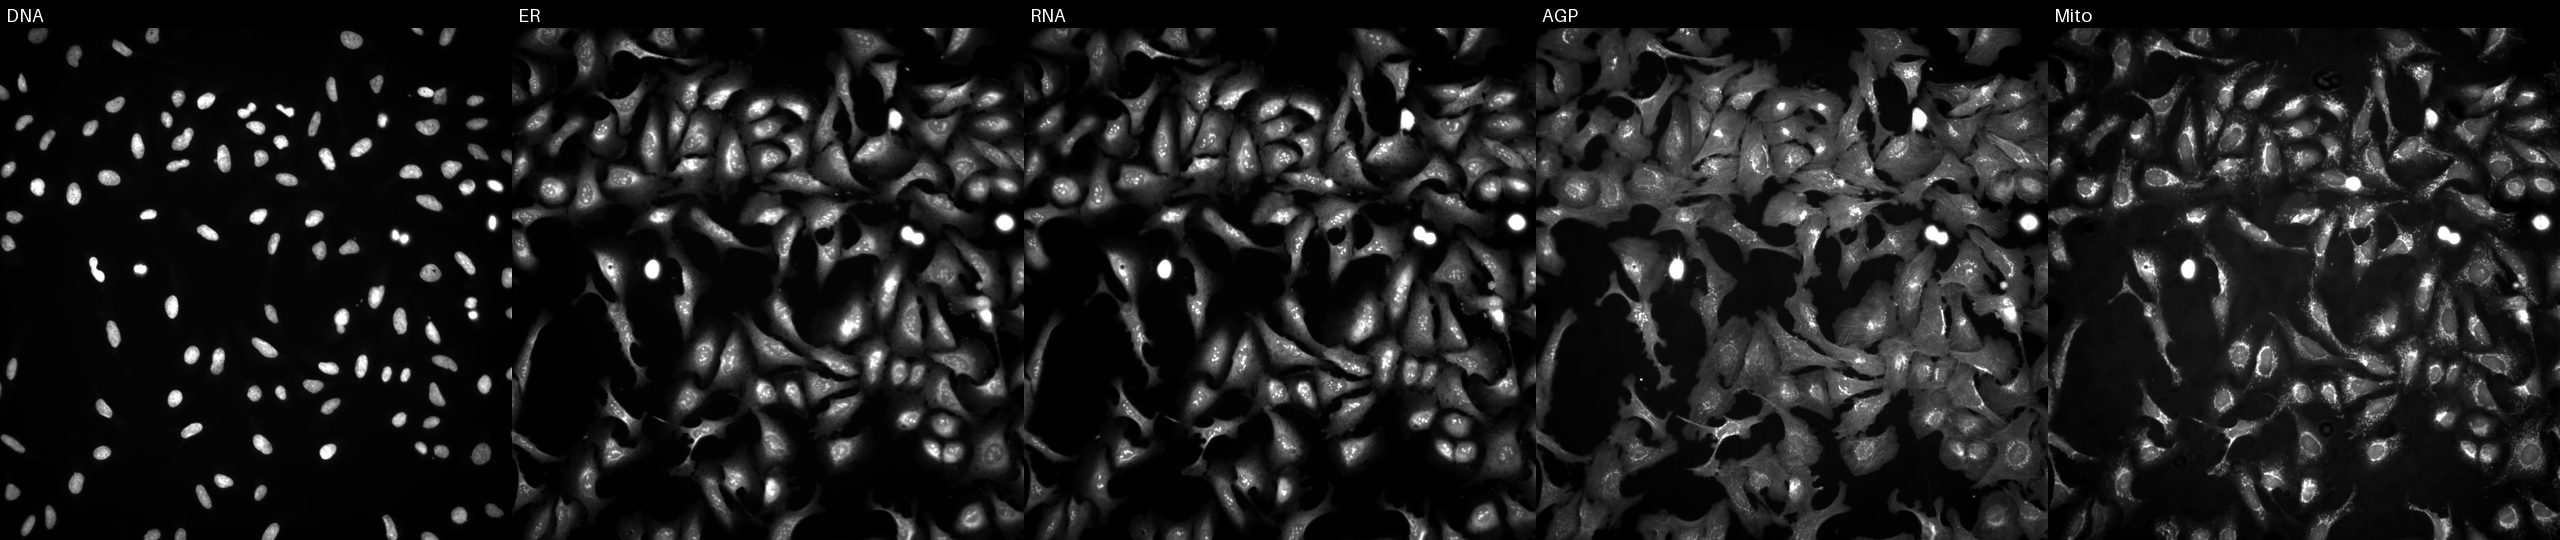
This image strip shows the five Cell Painting channels for a single field of U2OS cells in an empty control well (no perturbation) (JUMP id JCP2022_999999). Panels show, left to right, Hoechst 33342, concanavalin A, SYTO 14, phalloidin and WGA, MitoTracker.